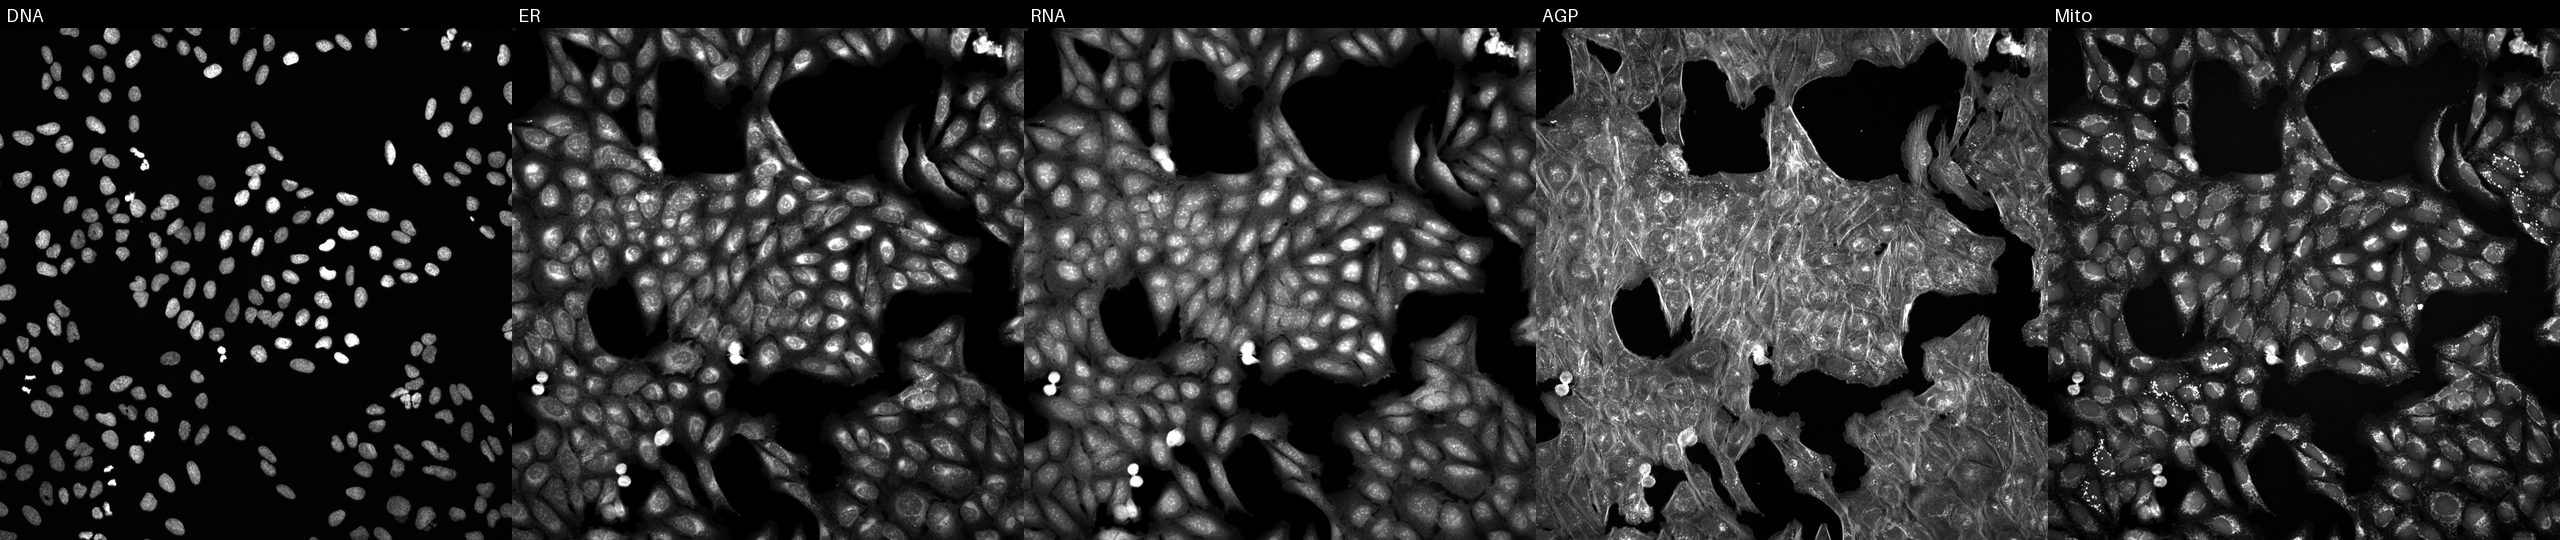
Five-channel Cell Painting image of U2OS cells perturbed with a small-molecule compound (InChIKey ZJMDTBBCNMGFMS-UHFFFAOYSA-N) (JUMP id JCP2022_113710). Panels show, left to right, DNA, ER, RNA, AGP, and Mito. Source 6, plate 110000294901, well C18.